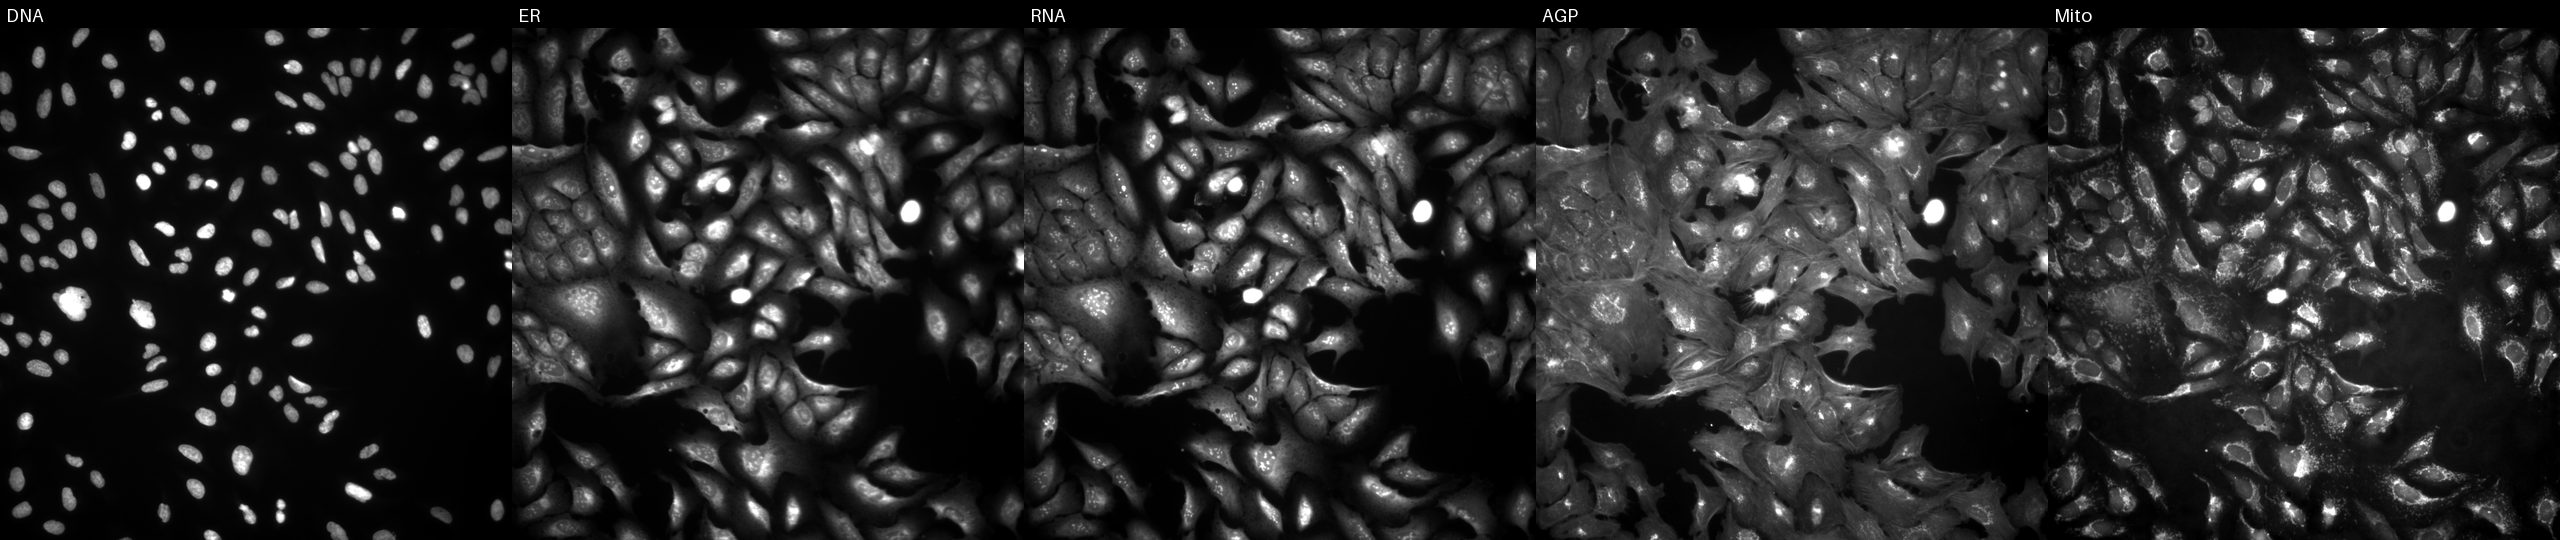
This image strip shows the five Cell Painting channels for a single field of U2OS cells with MORN4 overexpressed (ORF) (JUMP id JCP2022_912186). Channels (left→right): DNA, ER, RNA, AGP, and Mito.